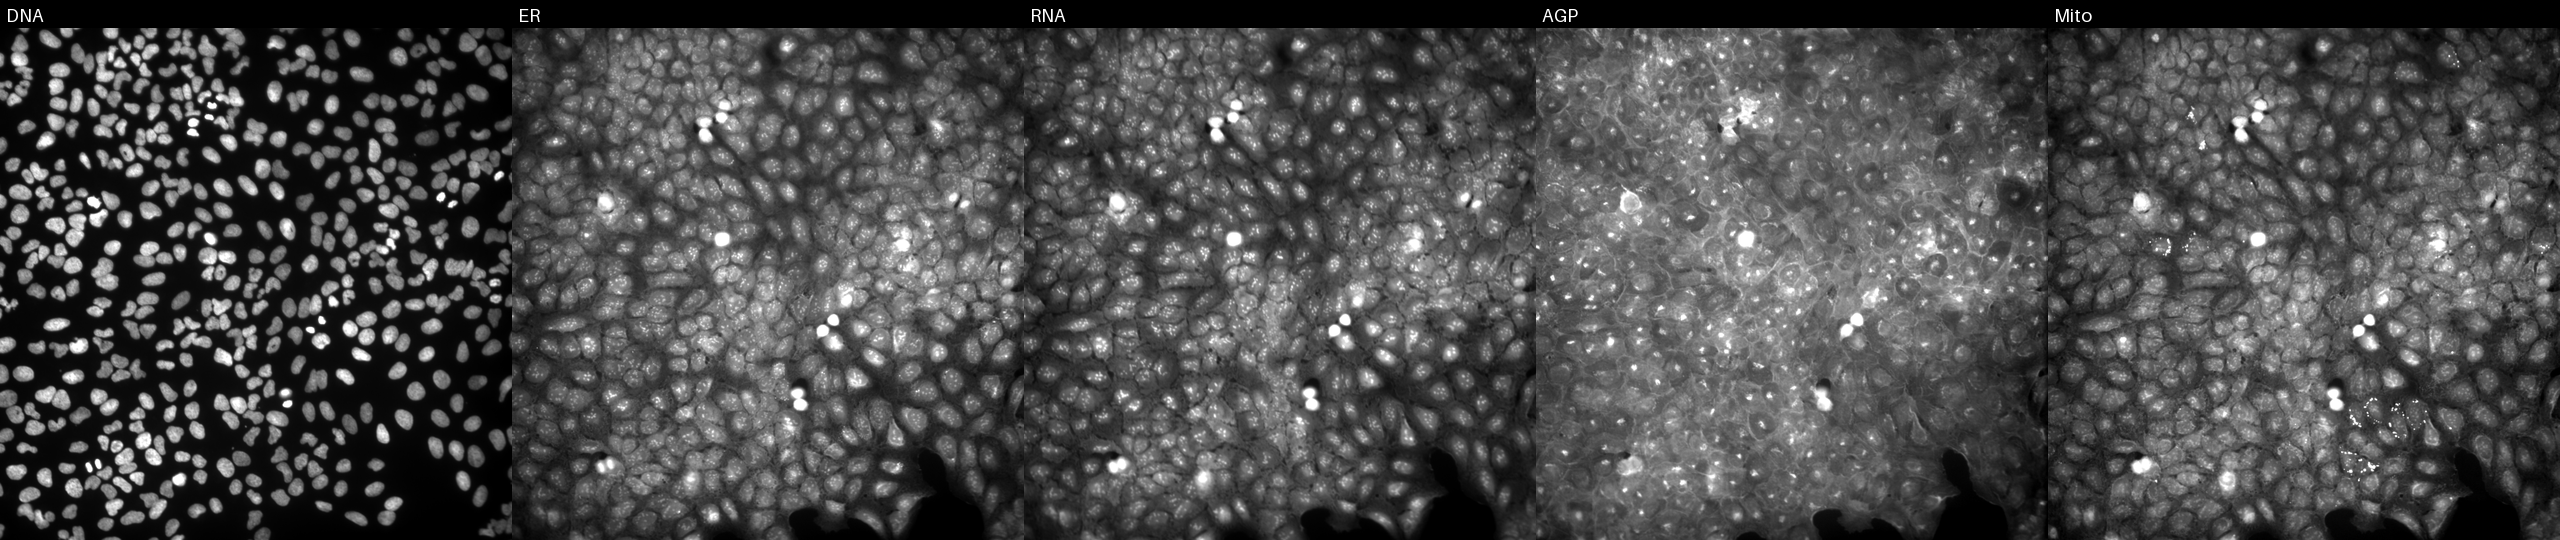
High-content fluorescence microscopy (Cell Painting). Cell line: U2OS. Perturbation: treated with a small-molecule compound (InChIKey SKJLIVNMOZLGGA-UHFFFAOYSA-N). The five panels, left to right, show DNA (nuclei); ER (endoplasmic reticulum); RNA (nucleoli and cytoplasmic RNA); AGP (actin cytoskeleton, Golgi, and plasma membrane); Mito (mitochondria). Source 9, plate GR00003382, well U32.